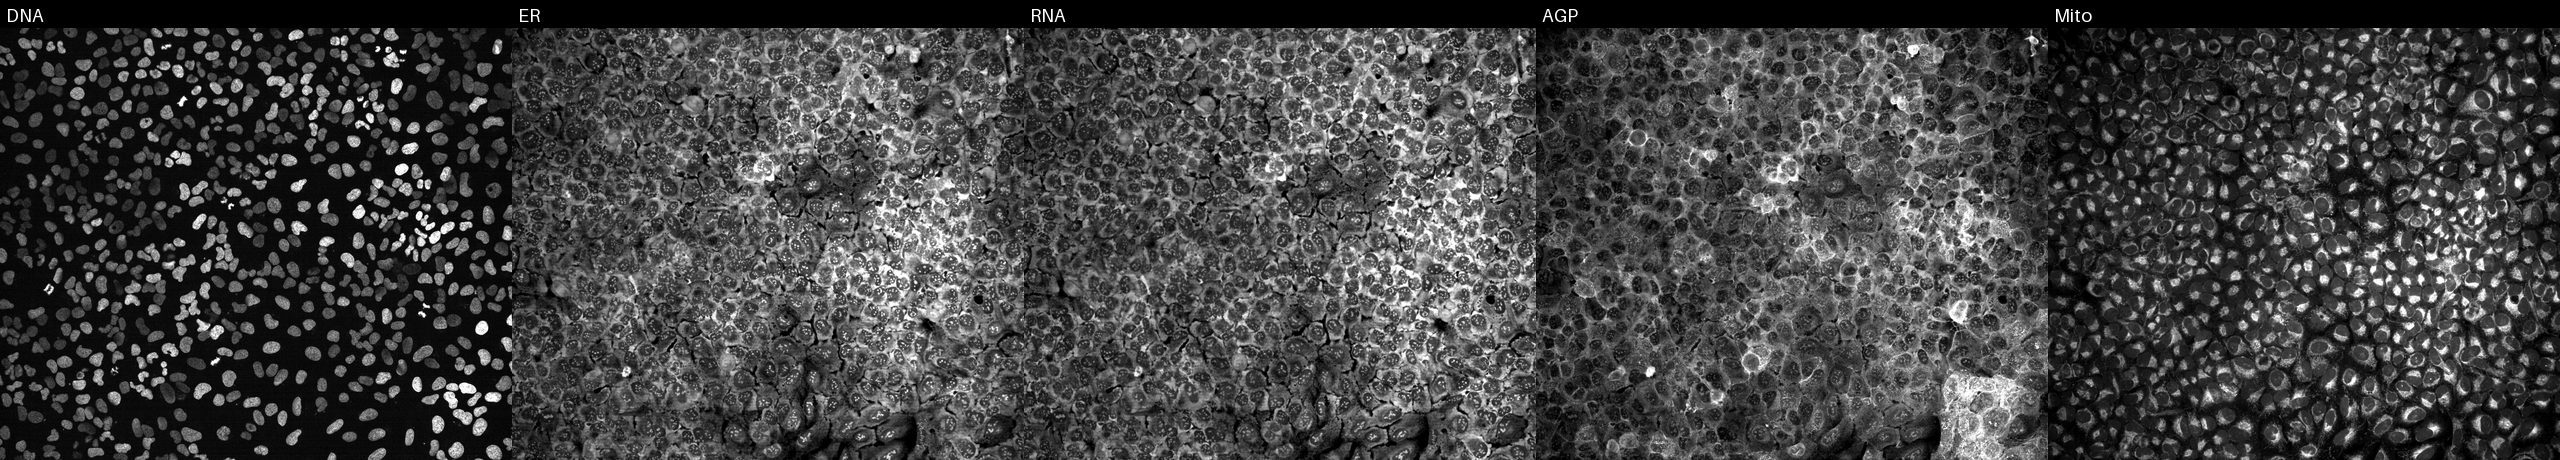
From left to right: DNA, ER, RNA, AGP, and Mito. U2OS osteosarcoma cells following CRISPR knockout of UGT1A1 (JUMP id JCP2022_807517). Cell Painting assay, JUMP-CP dataset. Source 13, plate CP-CC9-R4-03, well E11.